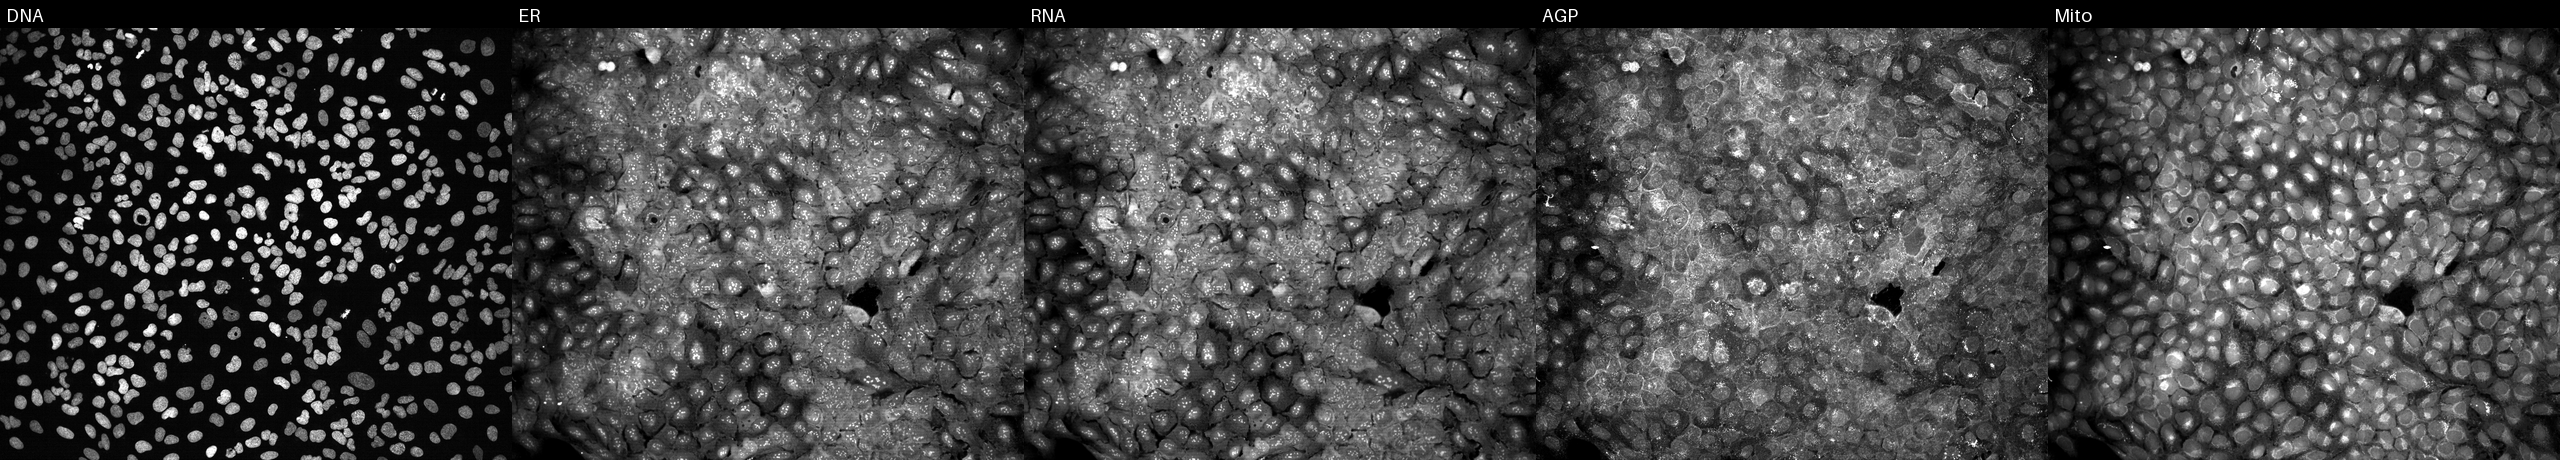
JUMP Cell Painting — CRISPR plate. U2OS cells CRISPR-edited to disrupt HS3ST1 (JUMP id JCP2022_803226). Channels (left→right): Hoechst 33342, concanavalin A, SYTO 14, phalloidin and WGA, MitoTracker. Source 13, plate CP-CC9-R1-02, well F18.